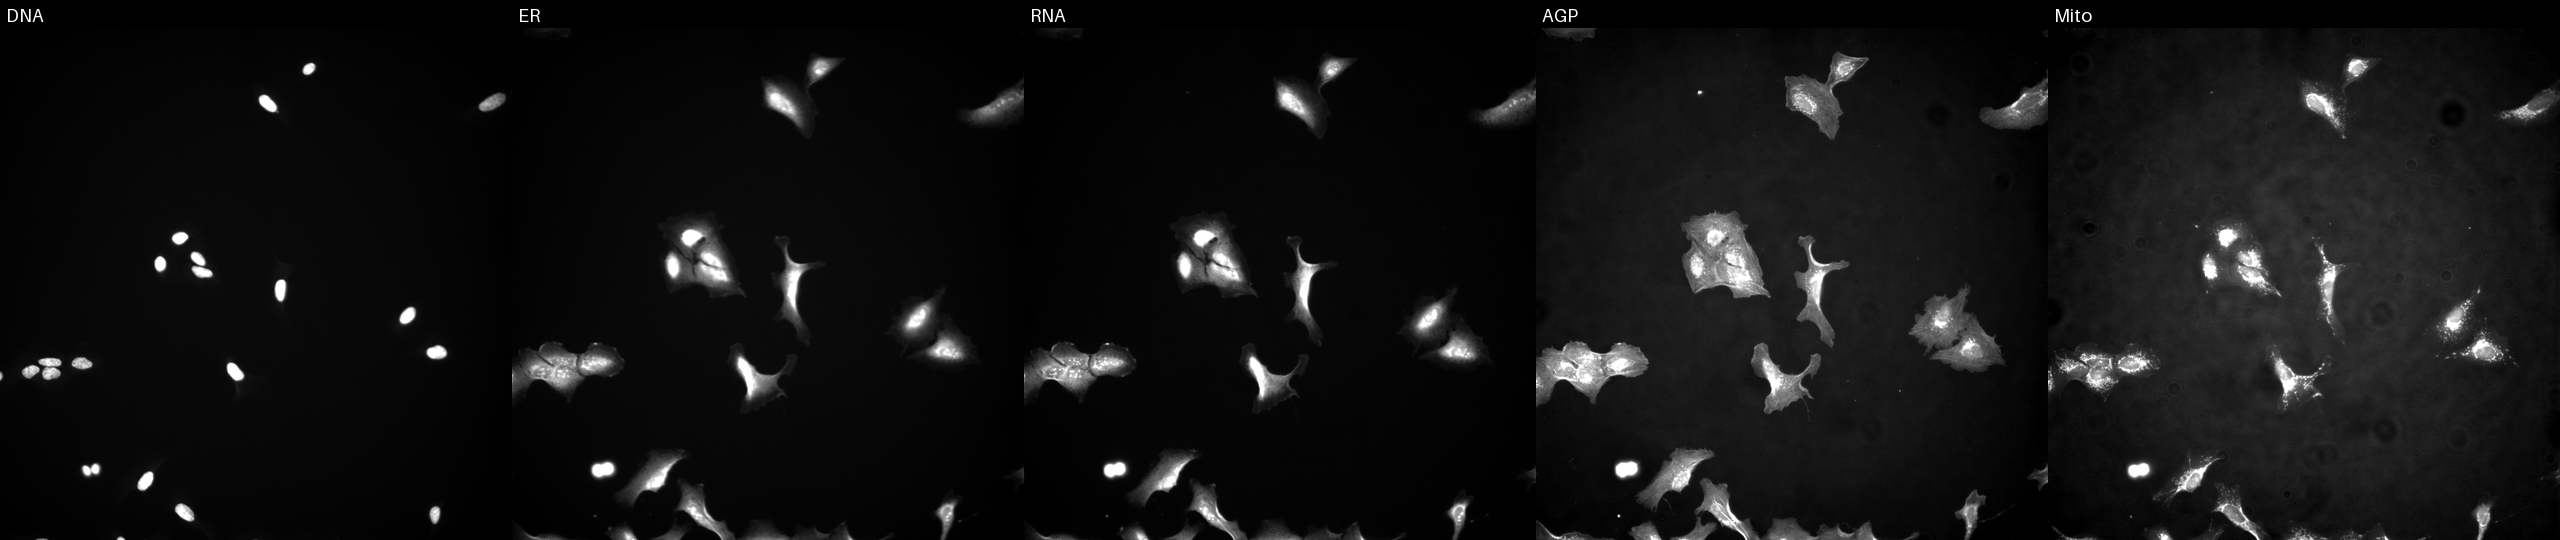
This image strip shows the five Cell Painting channels for a single field of U2OS cells with SIRT2 overexpressed (ORF) (JUMP id JCP2022_902536). Channels (left→right): Hoechst 33342, concanavalin A, SYTO 14, phalloidin and WGA, MitoTracker.